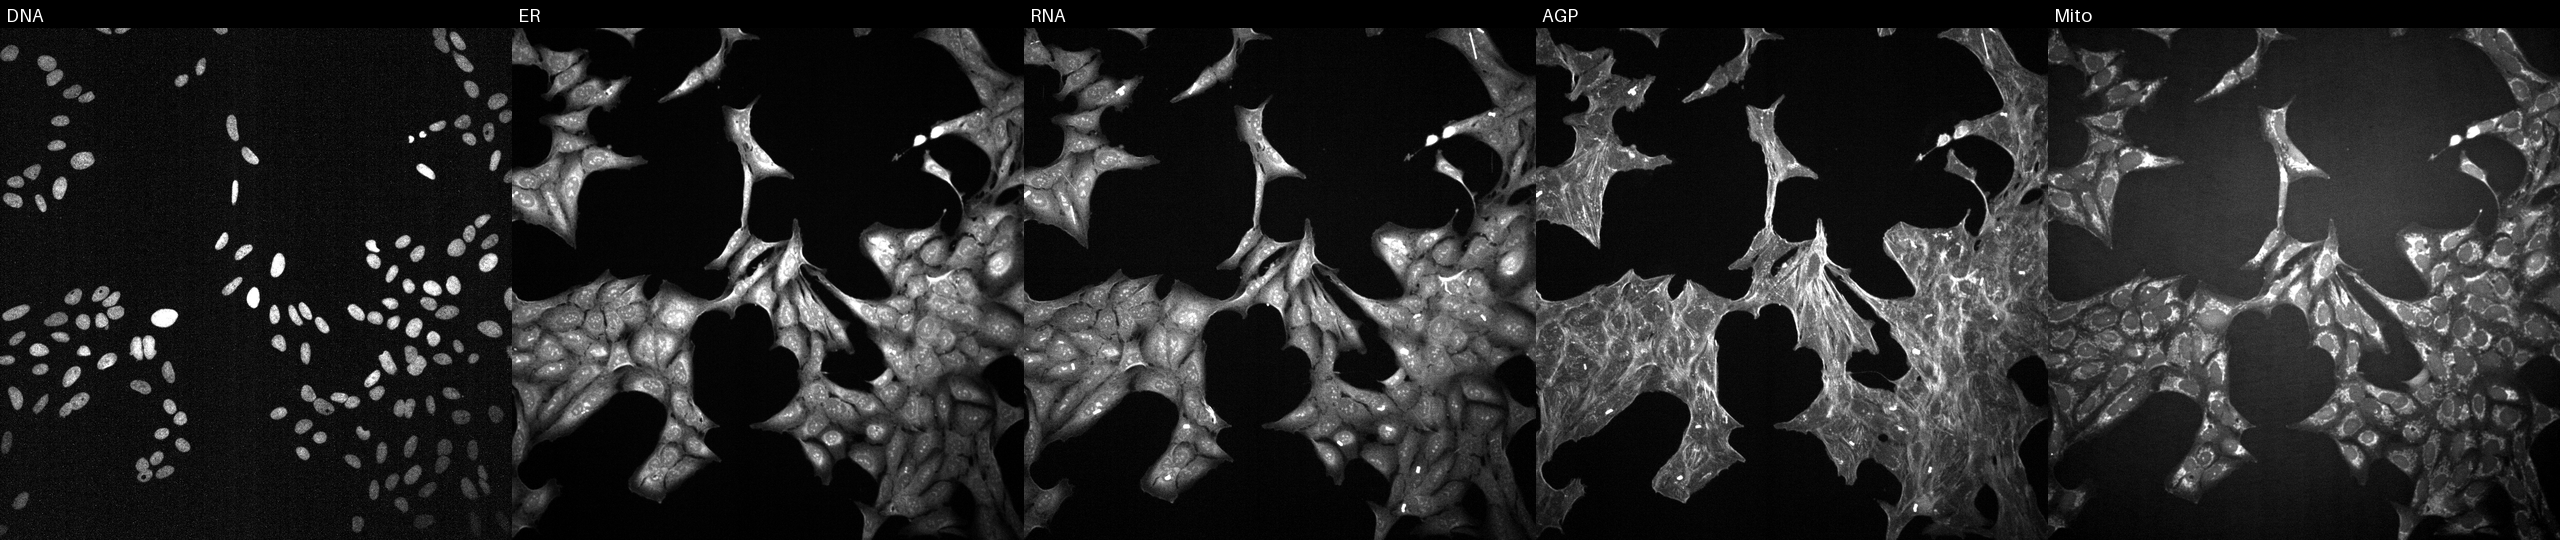
Five-channel Cell Painting image of U2OS cells perturbed with a small-molecule compound (JUMP id JCP2022_043287). Channels (left→right): Hoechst 33342, concanavalin A, SYTO 14, phalloidin and WGA, MitoTracker.